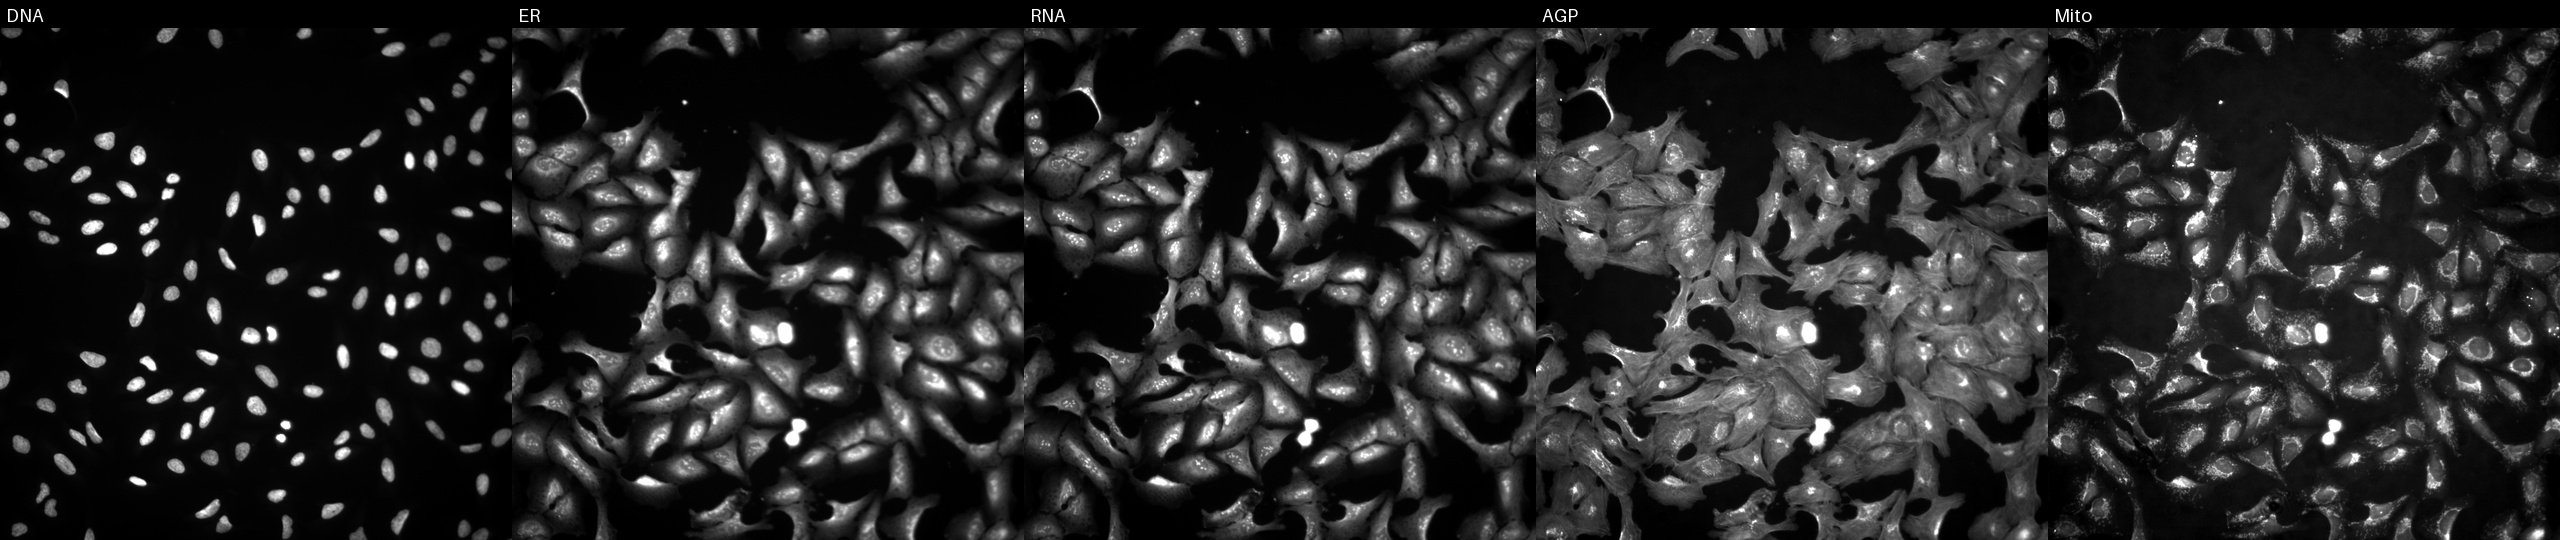
Channels (left→right): Hoechst 33342, concanavalin A, SYTO 14, phalloidin and WGA, MitoTracker. U2OS osteosarcoma cells with GPR83 overexpressed (ORF) (JUMP id JCP2022_907196). Cell Painting assay, JUMP-CP dataset.